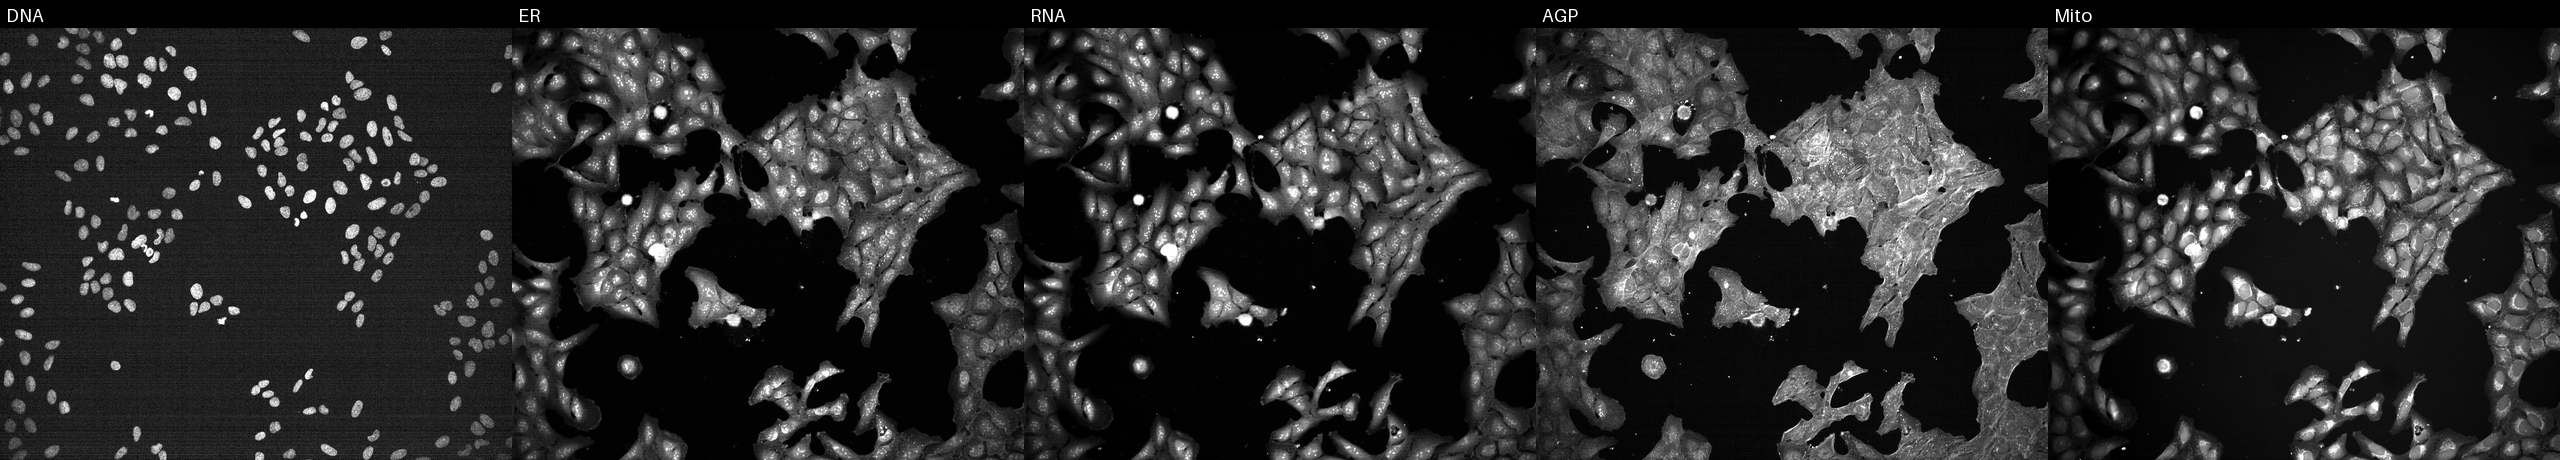
Panels show, left to right, Hoechst 33342, concanavalin A, SYTO 14, phalloidin and WGA, MitoTracker. U2OS osteosarcoma cells perturbed with a small-molecule compound (InChIKey KAQKFAOMNZTLHT-UHFFFAOYSA-N) [SMILES: CCCCCC(O)C=CC1C(O)CC2OC(=CCCCC(=O)O)CC21]. Cell Painting assay, JUMP-CP dataset.